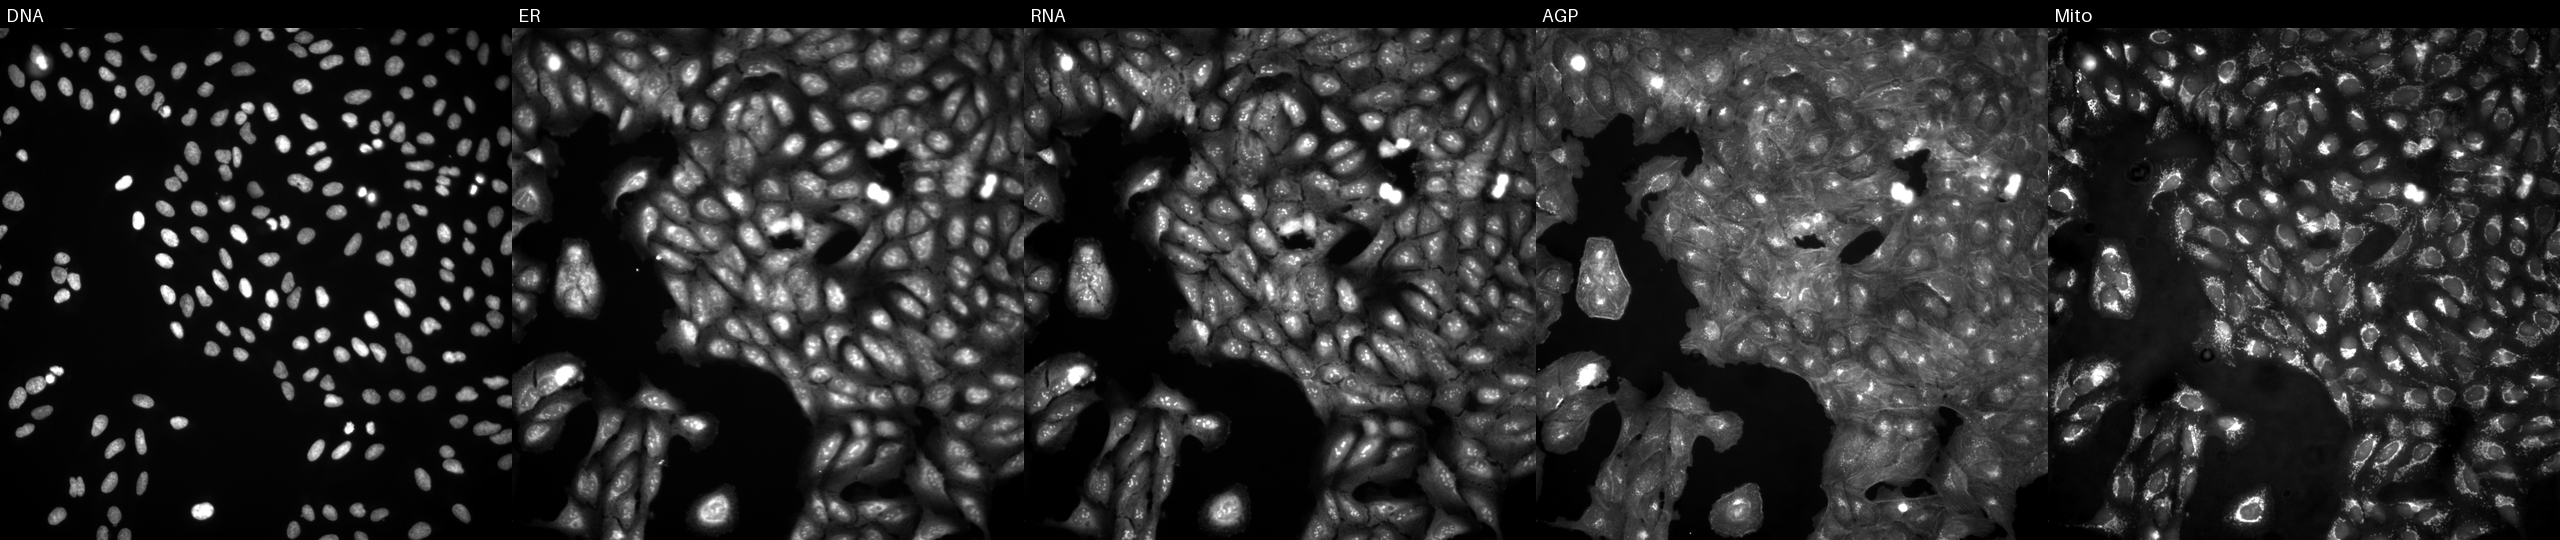
This image strip shows the five Cell Painting channels for a single field of U2OS cells in an empty control well (no perturbation). The five panels, left to right, show DNA (nuclei); ER (endoplasmic reticulum); RNA (nucleoli and cytoplasmic RNA); AGP (actin cytoskeleton, Golgi, and plasma membrane); Mito (mitochondria).